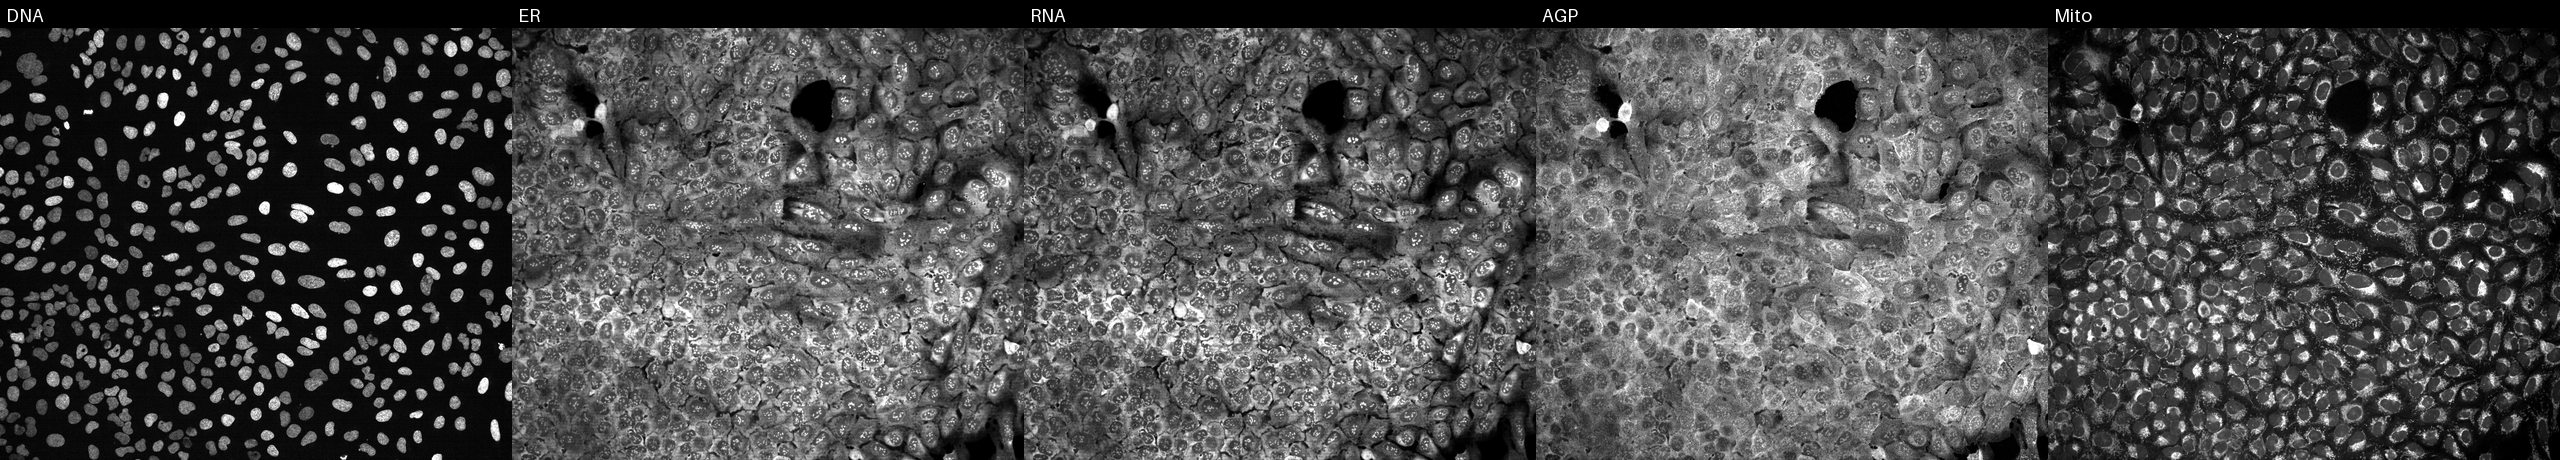
U2OS cells, Cell Painting assay, following CRISPR knockout of MAD2L2 (JUMP id JCP2022_803947). From left to right: Hoechst 33342, concanavalin A, SYTO 14, phalloidin and WGA, MitoTracker. Each panel is percentile-stretched 16-bit fluorescence.